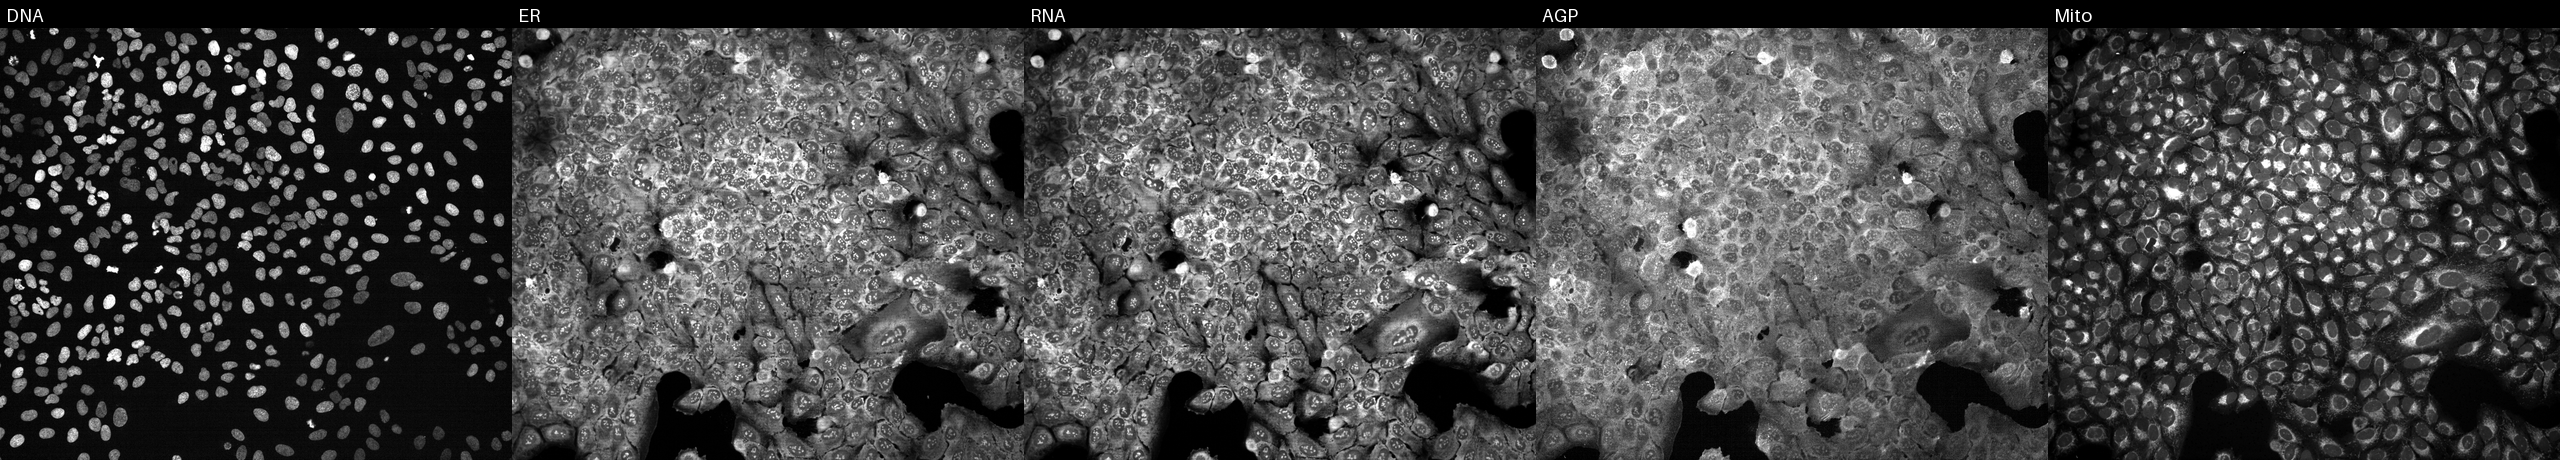
High-content fluorescence microscopy (Cell Painting). Cell line: U2OS. Perturbation: with NRGN knocked out by CRISPR. Channels (left→right): DNA, ER, RNA, AGP, and Mito.